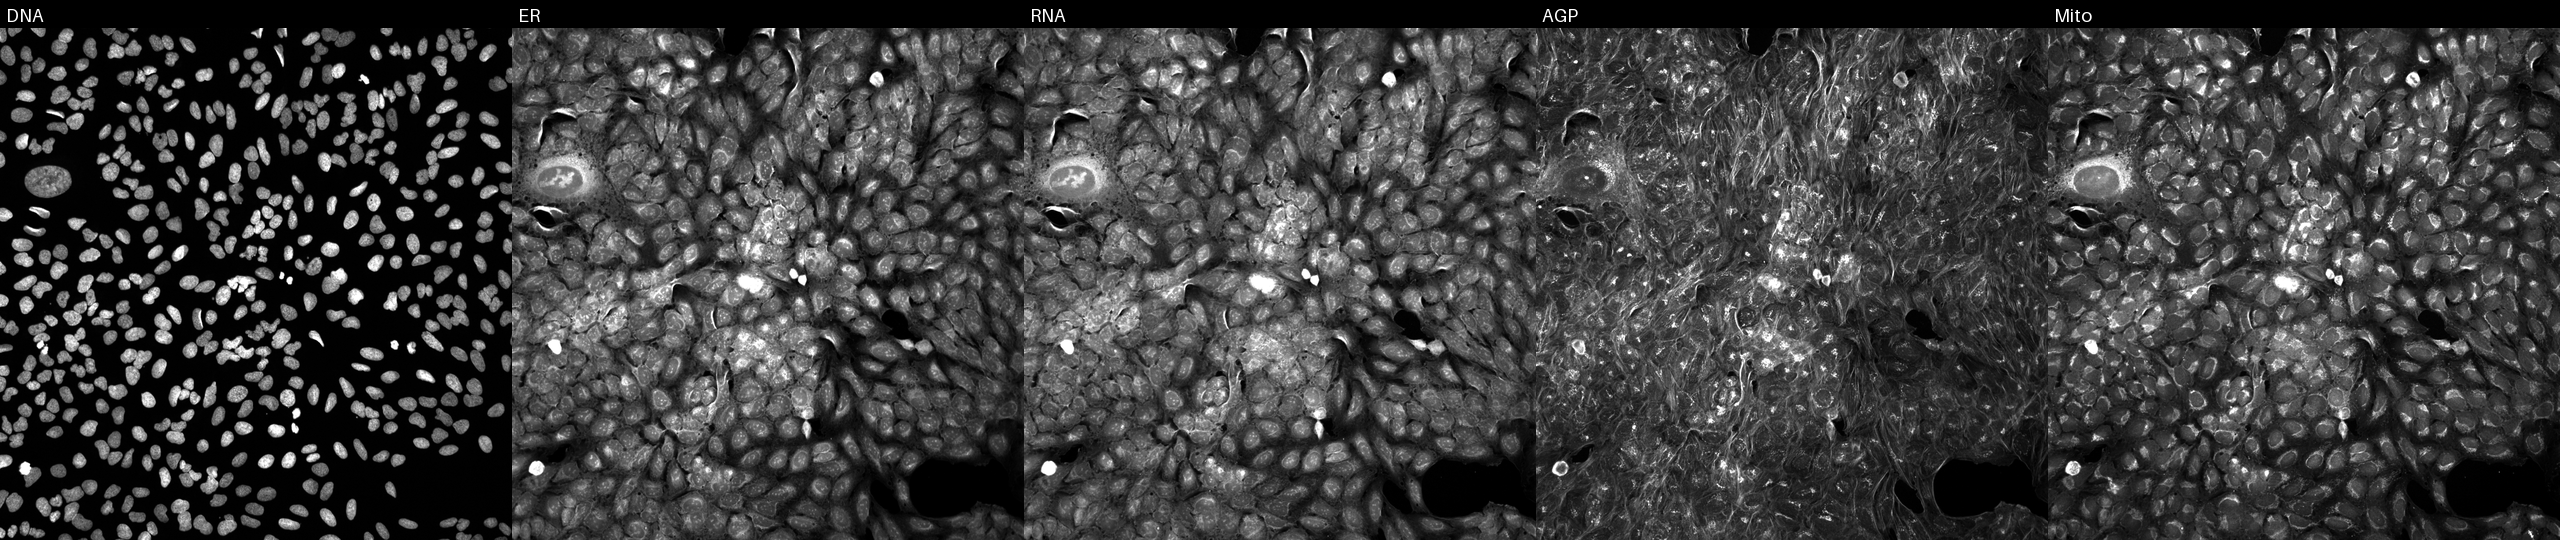
This image strip shows the five Cell Painting channels for a single field of U2OS cells exposed to DMSO alone as a negative control (JUMP id JCP2022_033924). The five panels, left to right, show DNA, ER, RNA, AGP, and Mito.